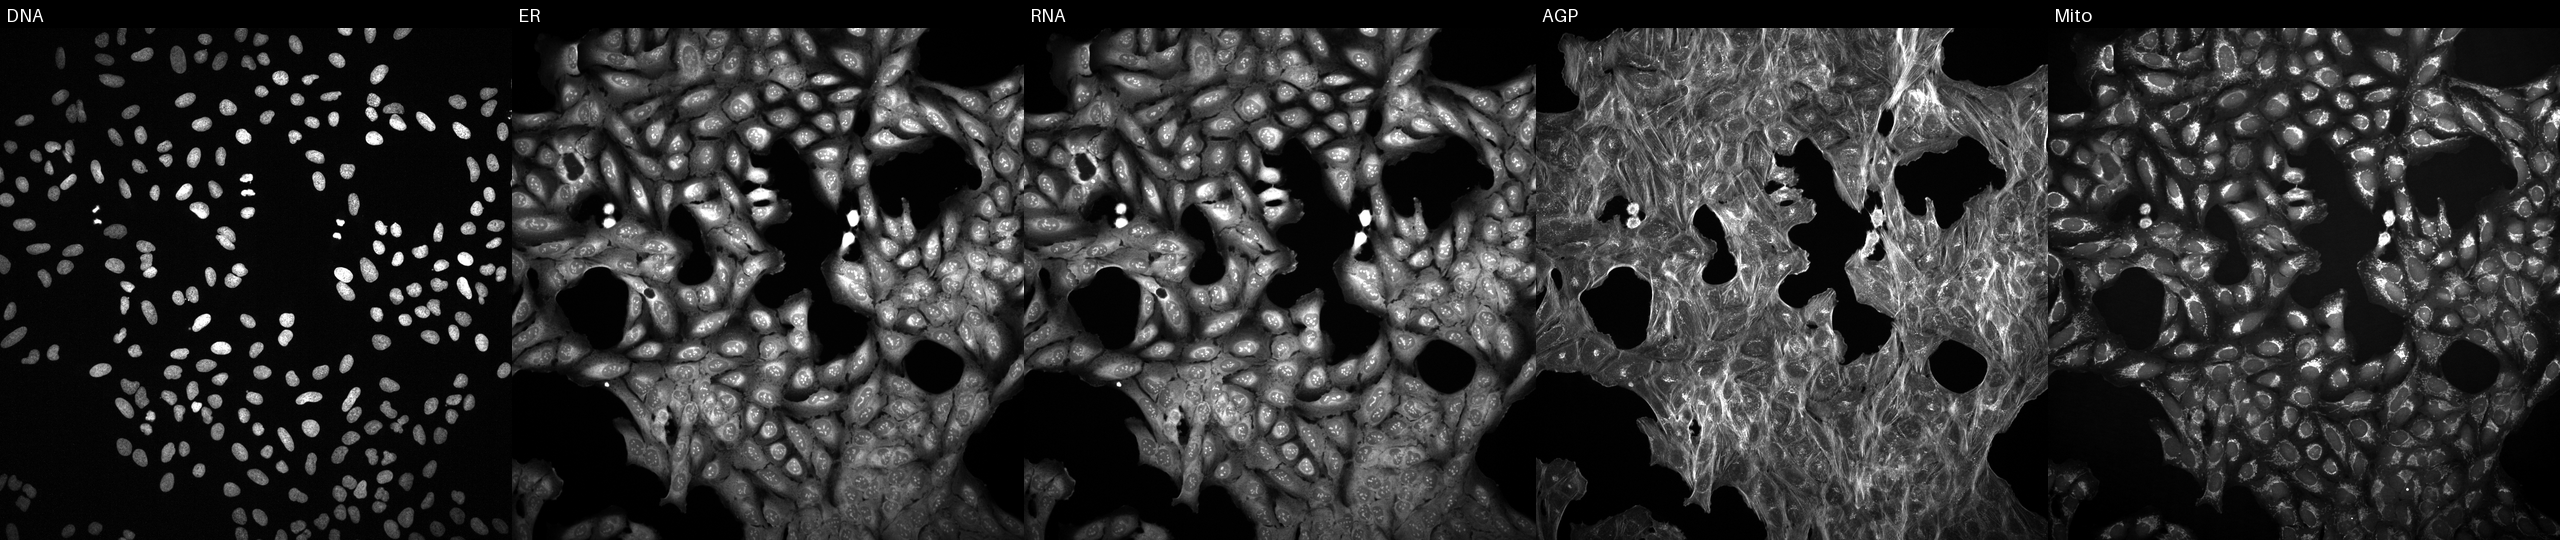
JUMP Cell Painting — TARGET2 plate. U2OS cells exposed to a small-molecule compound (InChIKey DTGLZDAWLRGWQN-UHFFFAOYSA-N). The five panels, left to right, show Hoechst 33342, concanavalin A, SYTO 14, phalloidin and WGA, MitoTracker. Source 2, plate 1053597936, well O07.